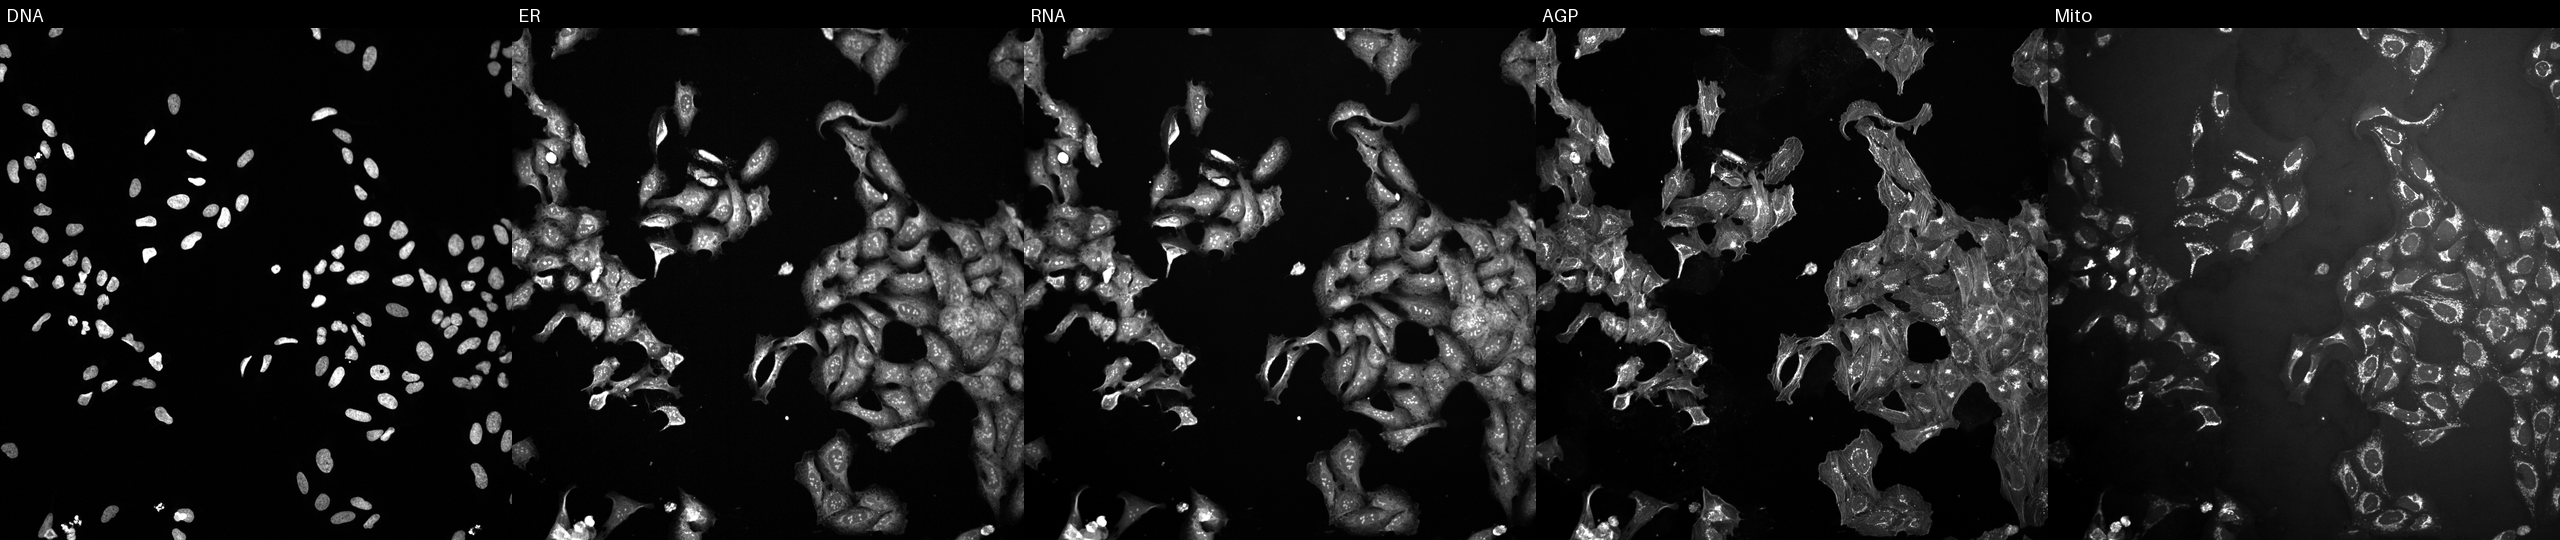
High-content fluorescence microscopy (Cell Painting). Cell line: U2OS. Perturbation: treated with NVS-PAK1-1 (positive-control compound). Panels show, left to right, DNA, ER, RNA, AGP, and Mito. Source 10, plate Dest210531-152149, well F01.